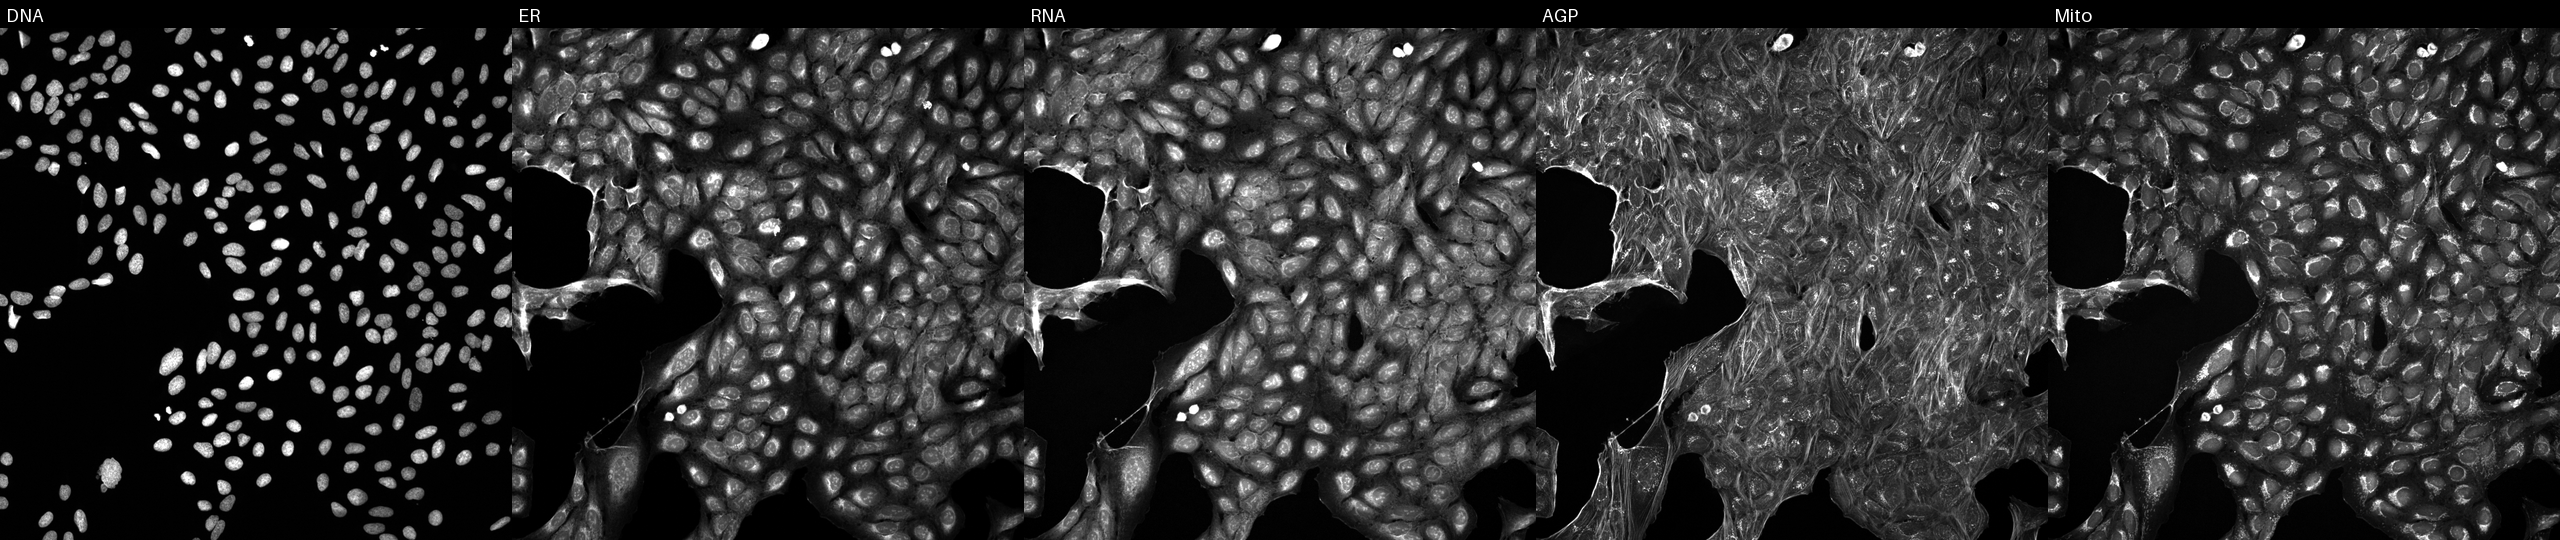
High-content fluorescence microscopy (Cell Painting). Cell line: U2OS. Perturbation: treated with a small-molecule compound. The five panels, left to right, show Hoechst 33342, concanavalin A, SYTO 14, phalloidin and WGA, MitoTracker.